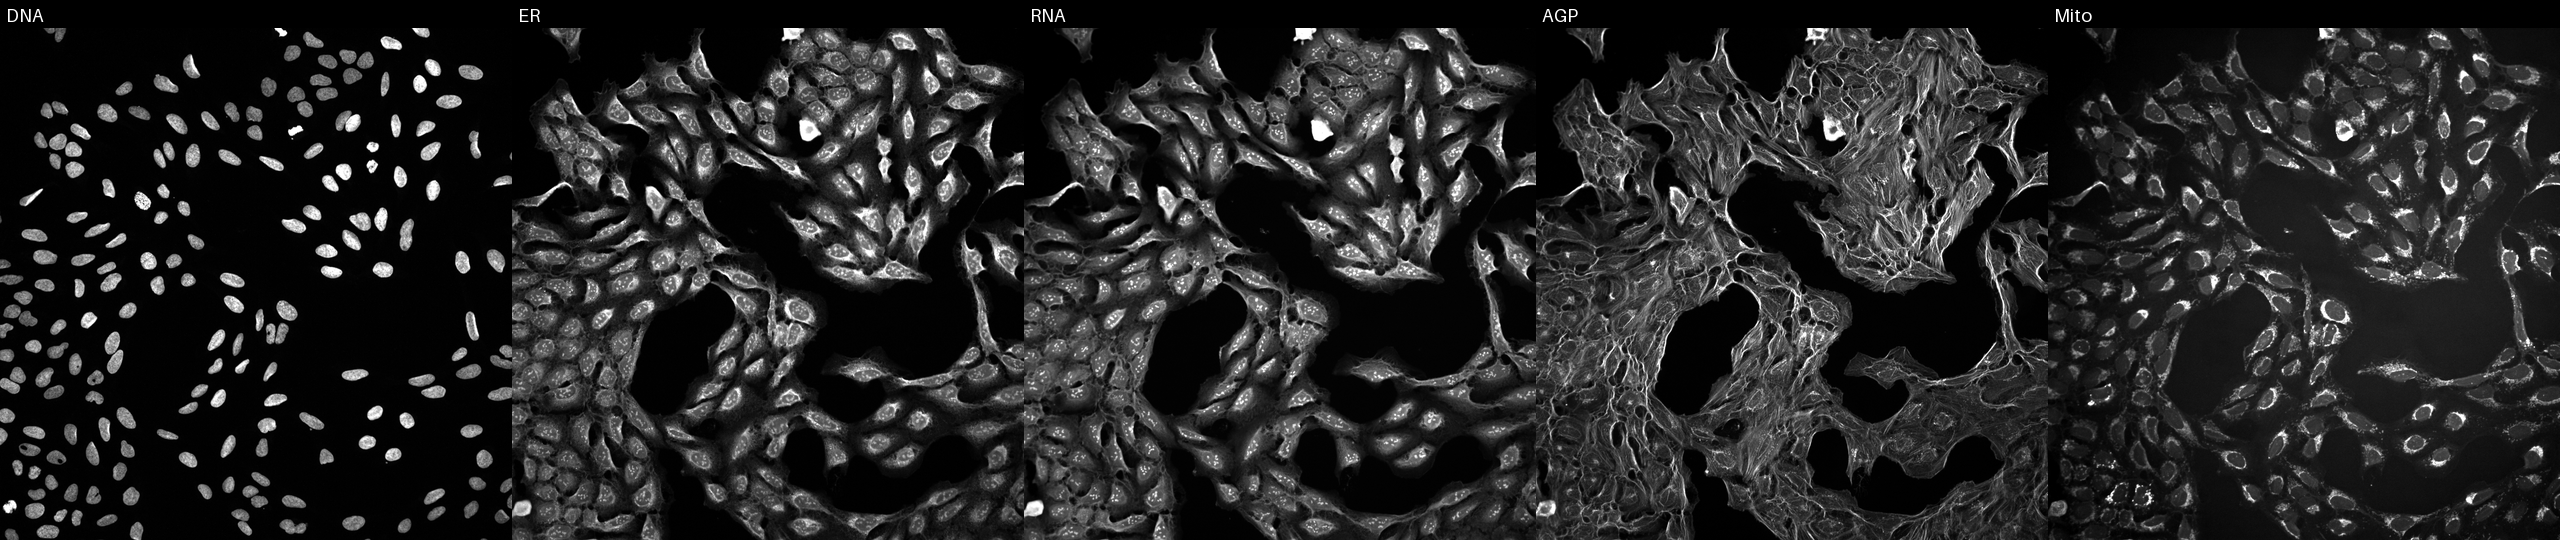
High-content fluorescence microscopy (Cell Painting). Cell line: U2OS. Perturbation: treated with DMSO vehicle only (negative control). The five panels, left to right, show Hoechst 33342, concanavalin A, SYTO 14, phalloidin and WGA, MitoTracker.